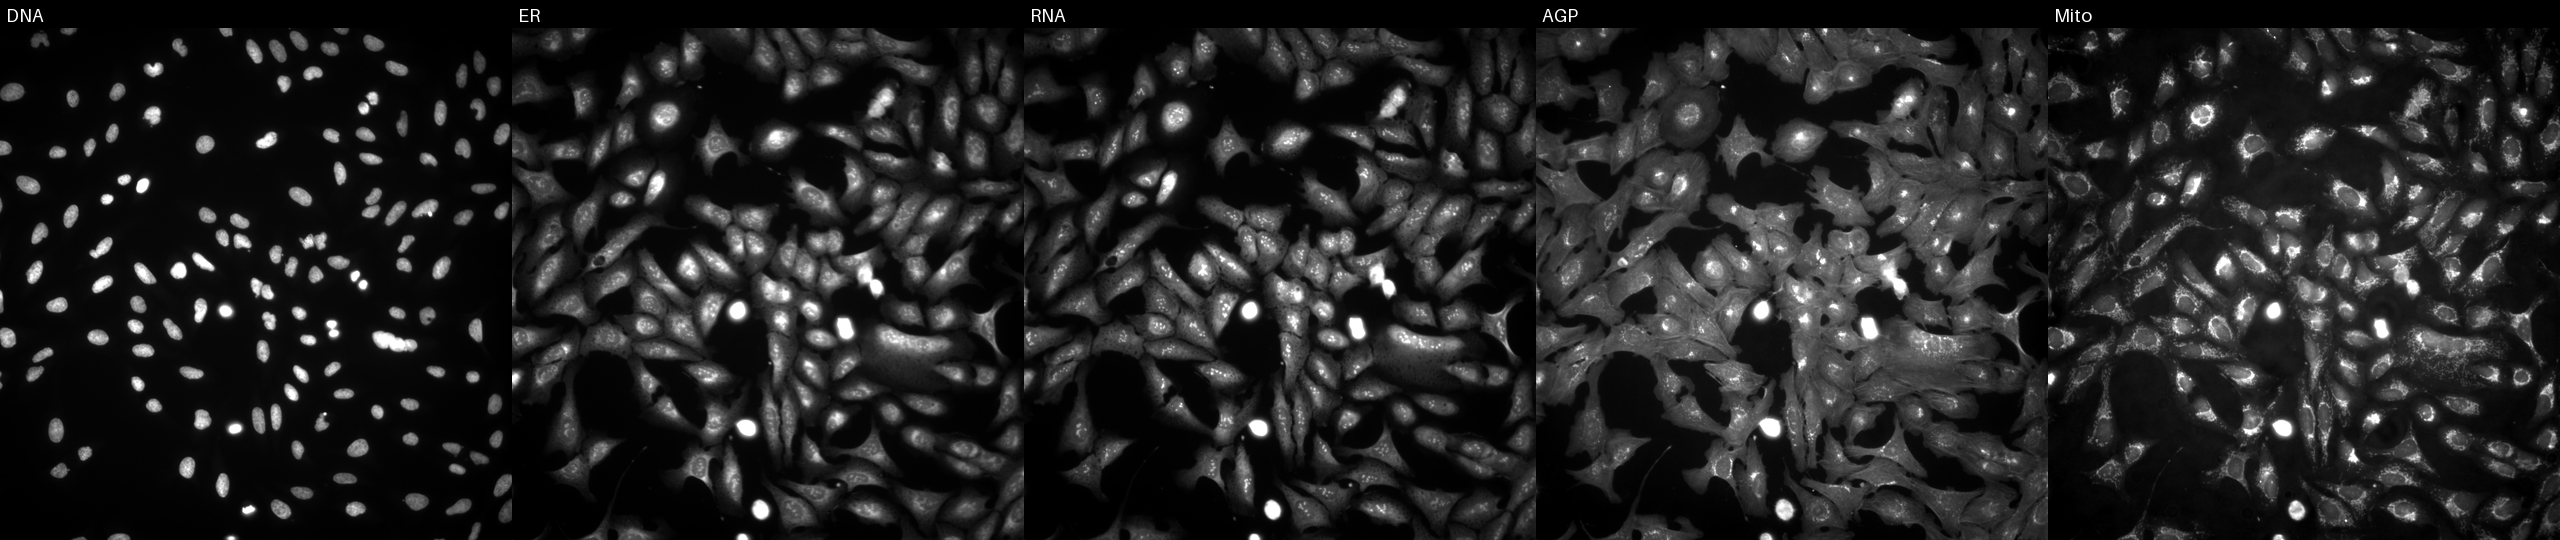
The five panels, left to right, show DNA (nuclei); ER (endoplasmic reticulum); RNA (nucleoli and cytoplasmic RNA); AGP (actin cytoskeleton, Golgi, and plasma membrane); Mito (mitochondria). U2OS osteosarcoma cells with C9orf116 overexpressed (ORF) (JUMP id JCP2022_904600). Cell Painting assay, JUMP-CP dataset.